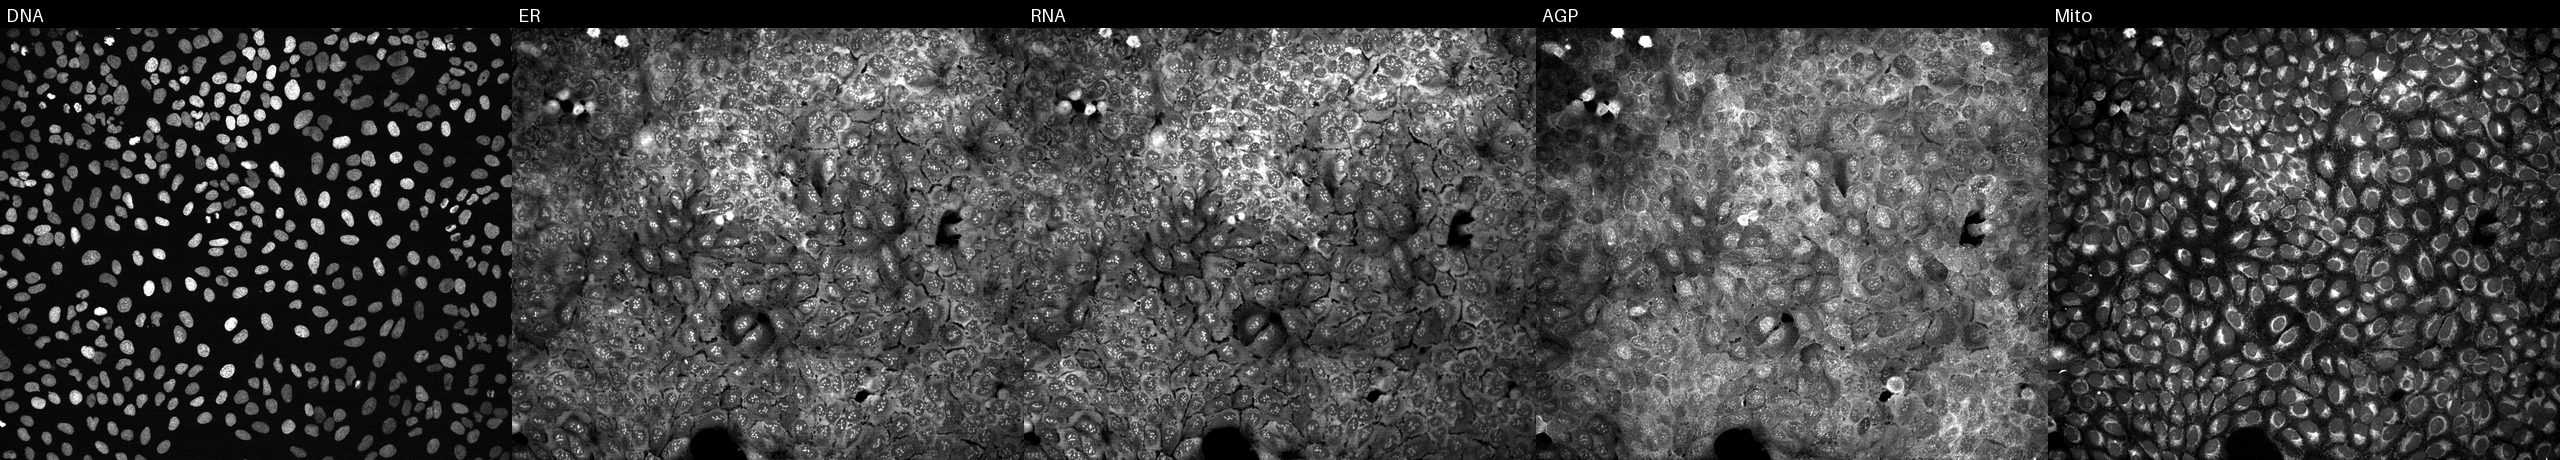
JUMP Cell Painting — CRISPR plate. U2OS cells treated with DMSO vehicle only (negative control) (JUMP id JCP2022_033924). From left to right: DNA (nuclei); ER (endoplasmic reticulum); RNA (nucleoli and cytoplasmic RNA); AGP (actin cytoskeleton, Golgi, and plasma membrane); Mito (mitochondria).